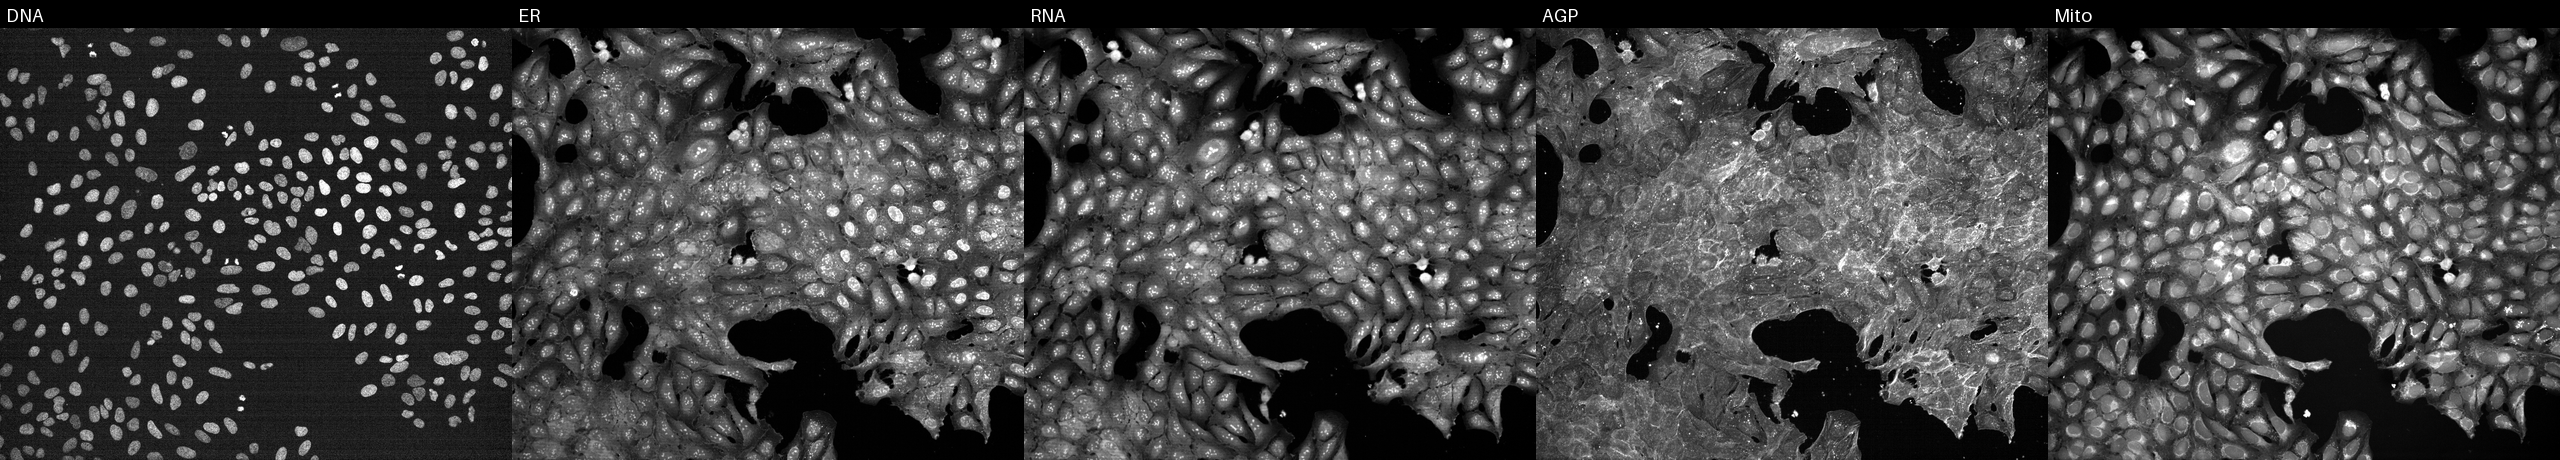
Five-channel Cell Painting image of U2OS cells exposed to DMSO alone as a negative control (JUMP id JCP2022_033924). The five panels, left to right, show Hoechst 33342, concanavalin A, SYTO 14, phalloidin and WGA, MitoTracker. Source 7, plate CP1-SC1-25, well P11.